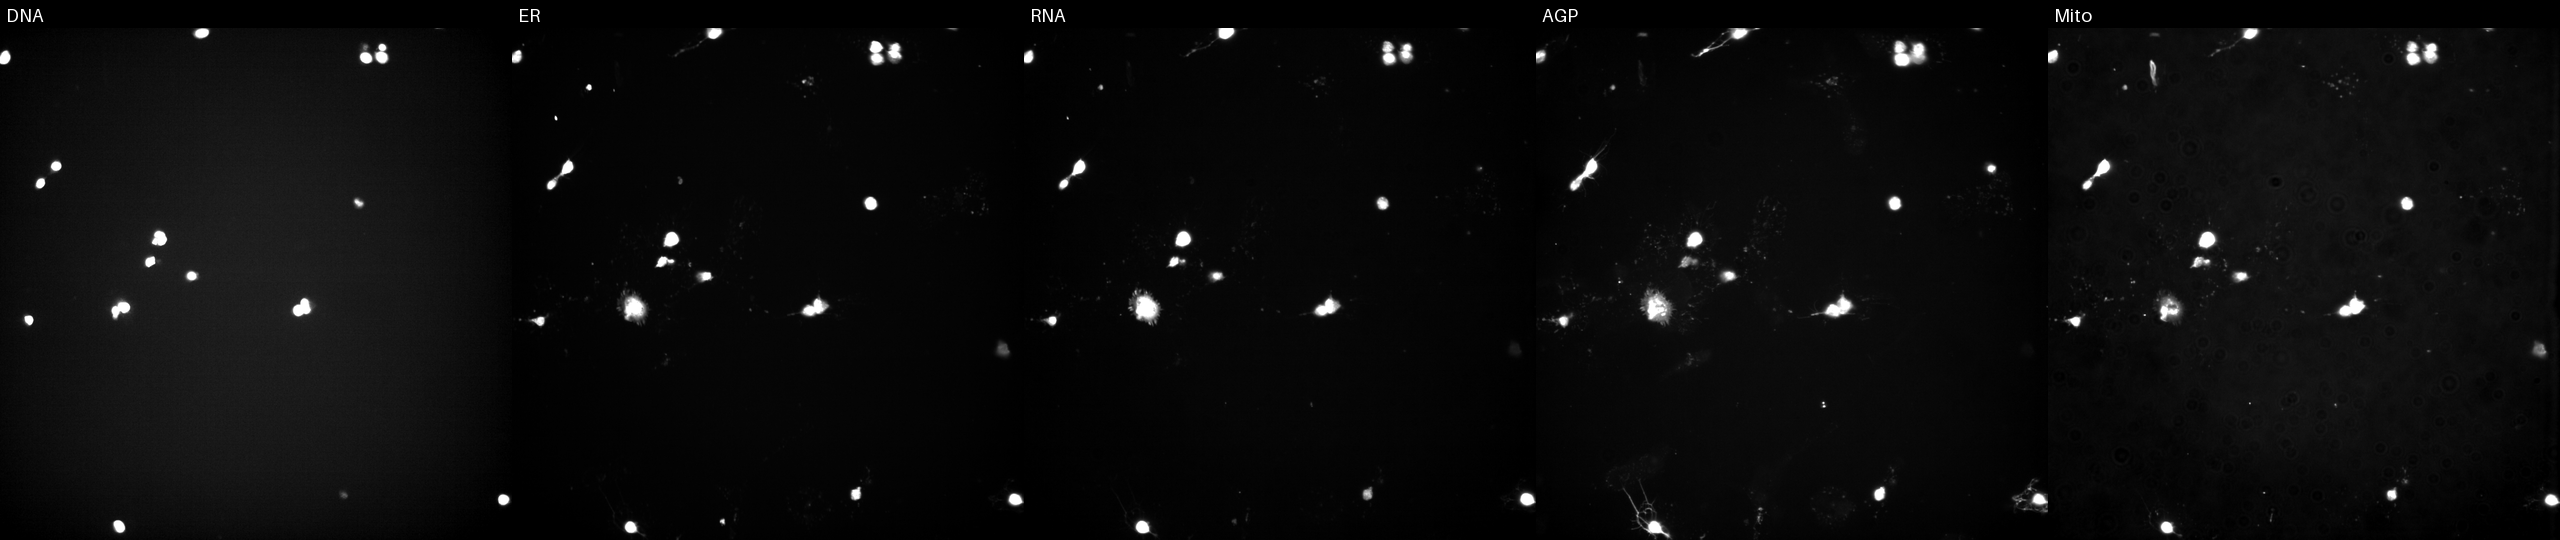
JUMP Cell Painting — TARGET2 plate. U2OS cells treated with a small-molecule compound (InChIKey IAYGCINLNONXHY-UHFFFAOYSA-N) (JUMP id JCP2022_033914). Panels show, left to right, DNA, ER, RNA, AGP, and Mito. Source 3, plate JCPQC052, well F22.